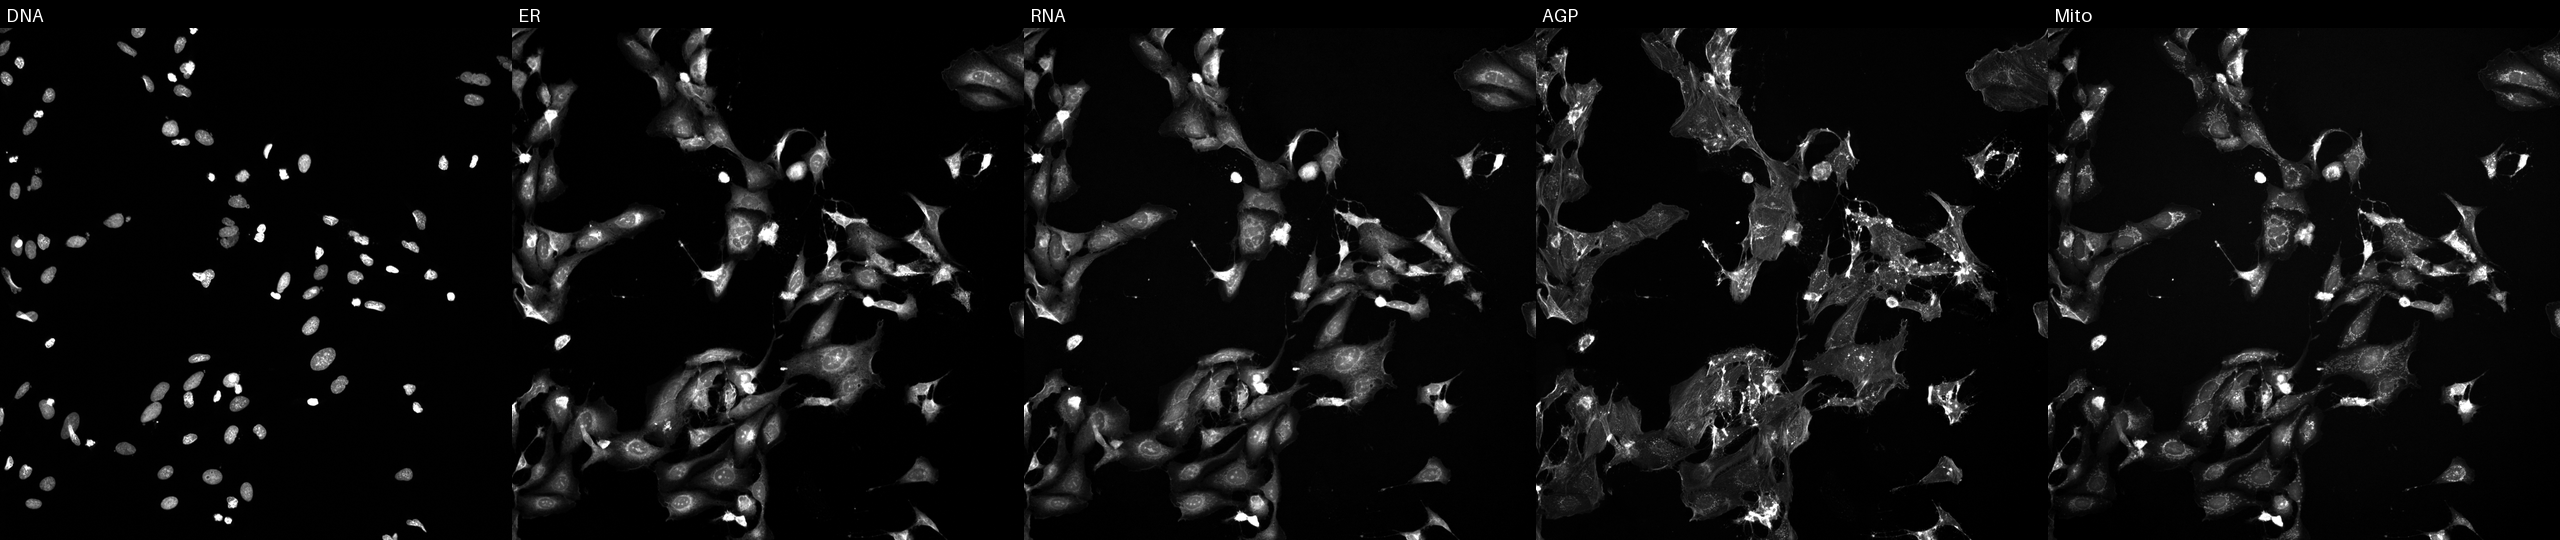
Five-channel Cell Painting image of U2OS cells exposed to a small-molecule compound [SMILES: NC(=O)Nc1cc(-c2cccc(F)c2)sc1C(=O)NC1CCCNC1] (JUMP id JCP2022_033914). Channels (left→right): Hoechst 33342, concanavalin A, SYTO 14, phalloidin and WGA, MitoTracker.